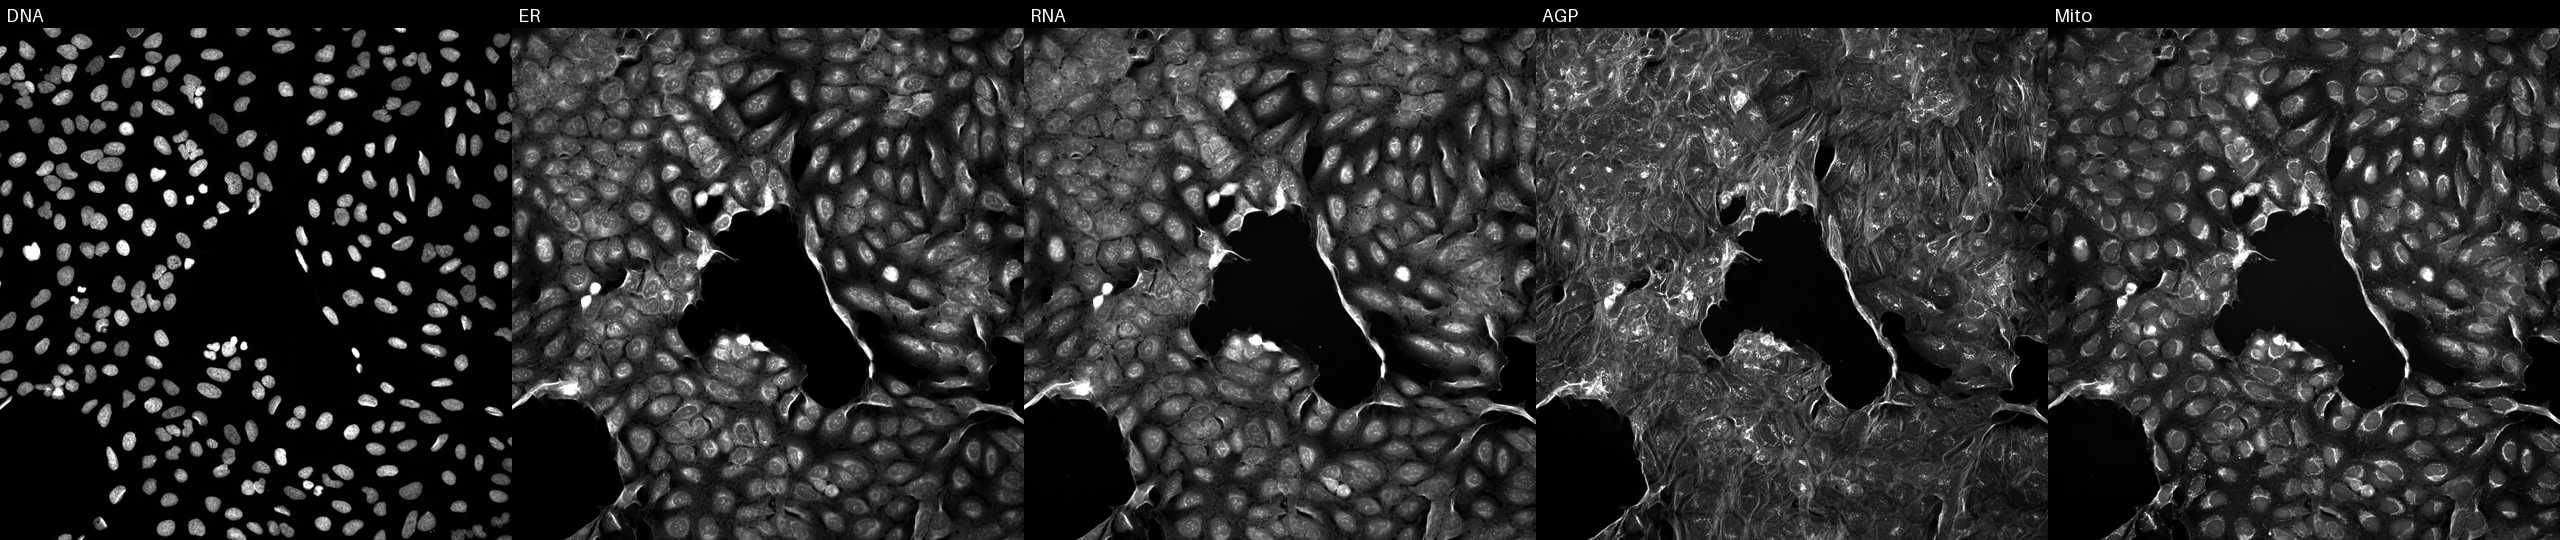
Five-channel Cell Painting image of U2OS cells exposed to DMSO alone as a negative control (JUMP id JCP2022_033924). Panels show, left to right, DNA (nuclei); ER (endoplasmic reticulum); RNA (nucleoli and cytoplasmic RNA); AGP (actin cytoskeleton, Golgi, and plasma membrane); Mito (mitochondria). Source 5, plate ACPJUM051, well N20.